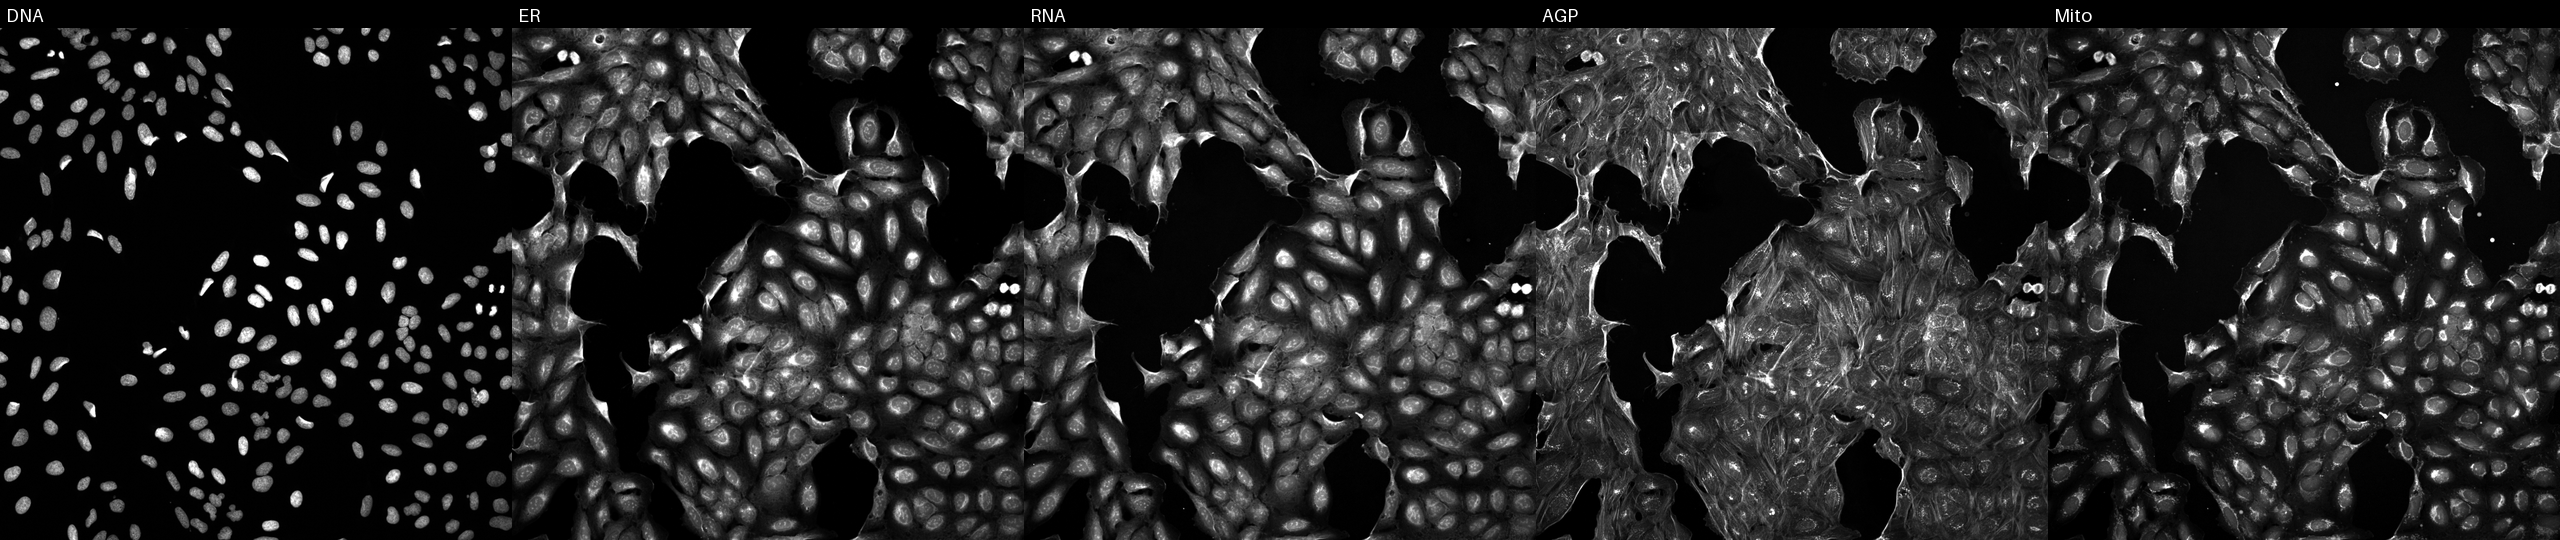
This image strip shows the five Cell Painting channels for a single field of U2OS cells perturbed with a small-molecule compound (JUMP id JCP2022_073628). The five panels, left to right, show Hoechst 33342, concanavalin A, SYTO 14, phalloidin and WGA, MitoTracker.